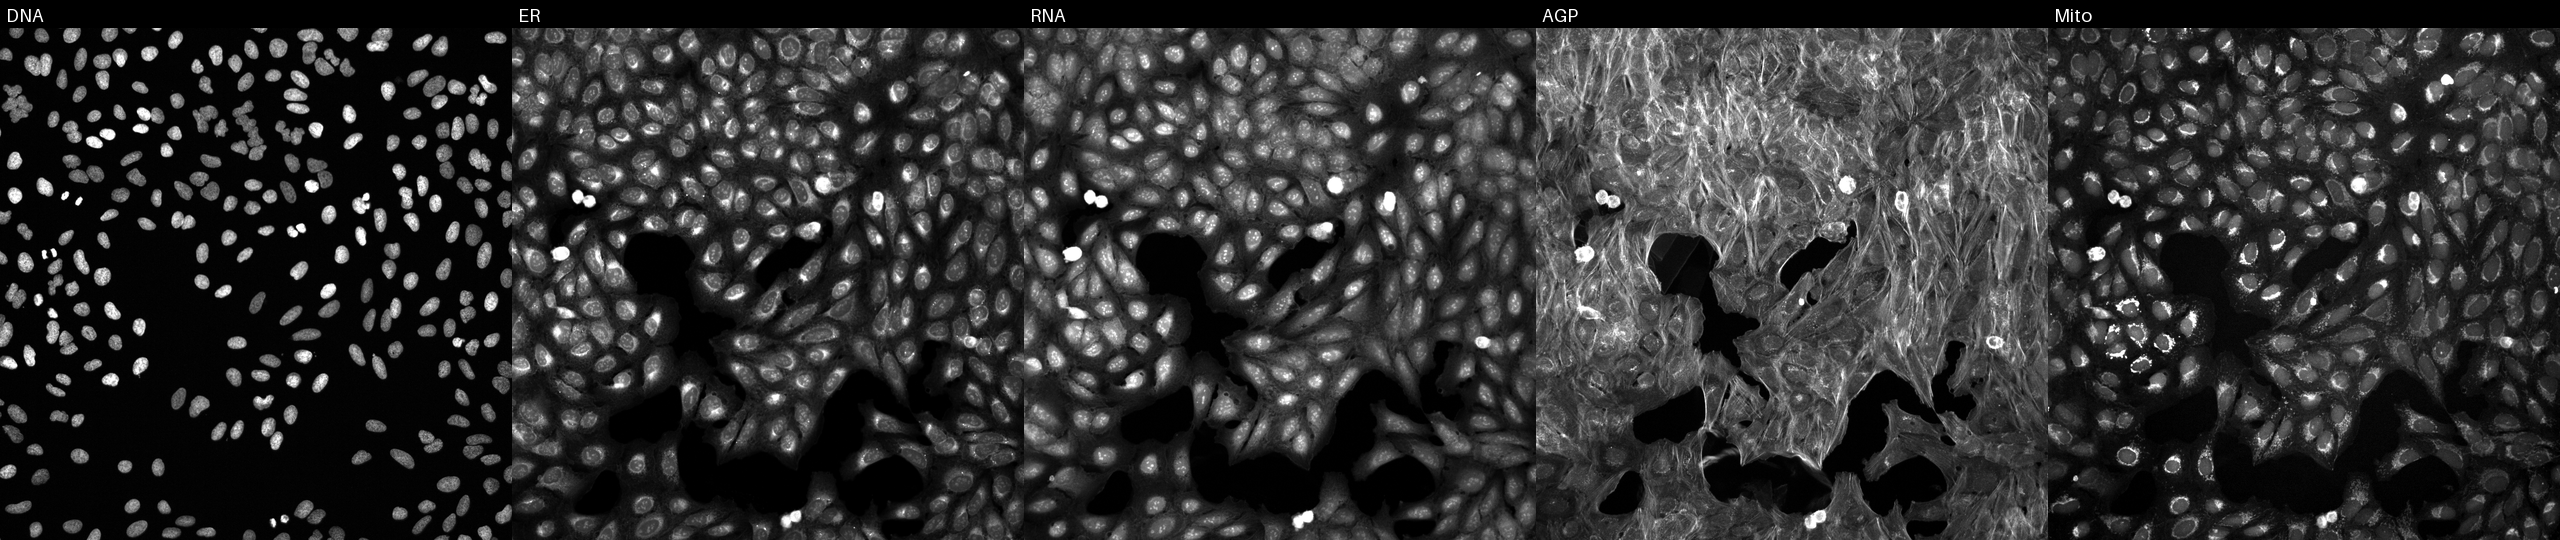
From left to right: DNA (nuclei); ER (endoplasmic reticulum); RNA (nucleoli and cytoplasmic RNA); AGP (actin cytoskeleton, Golgi, and plasma membrane); Mito (mitochondria). U2OS osteosarcoma cells exposed to a small-molecule compound (InChIKey POLVTCYZHSTOAK-UHFFFAOYSA-N) (JUMP id JCP2022_069980). Cell Painting assay, JUMP-CP dataset.